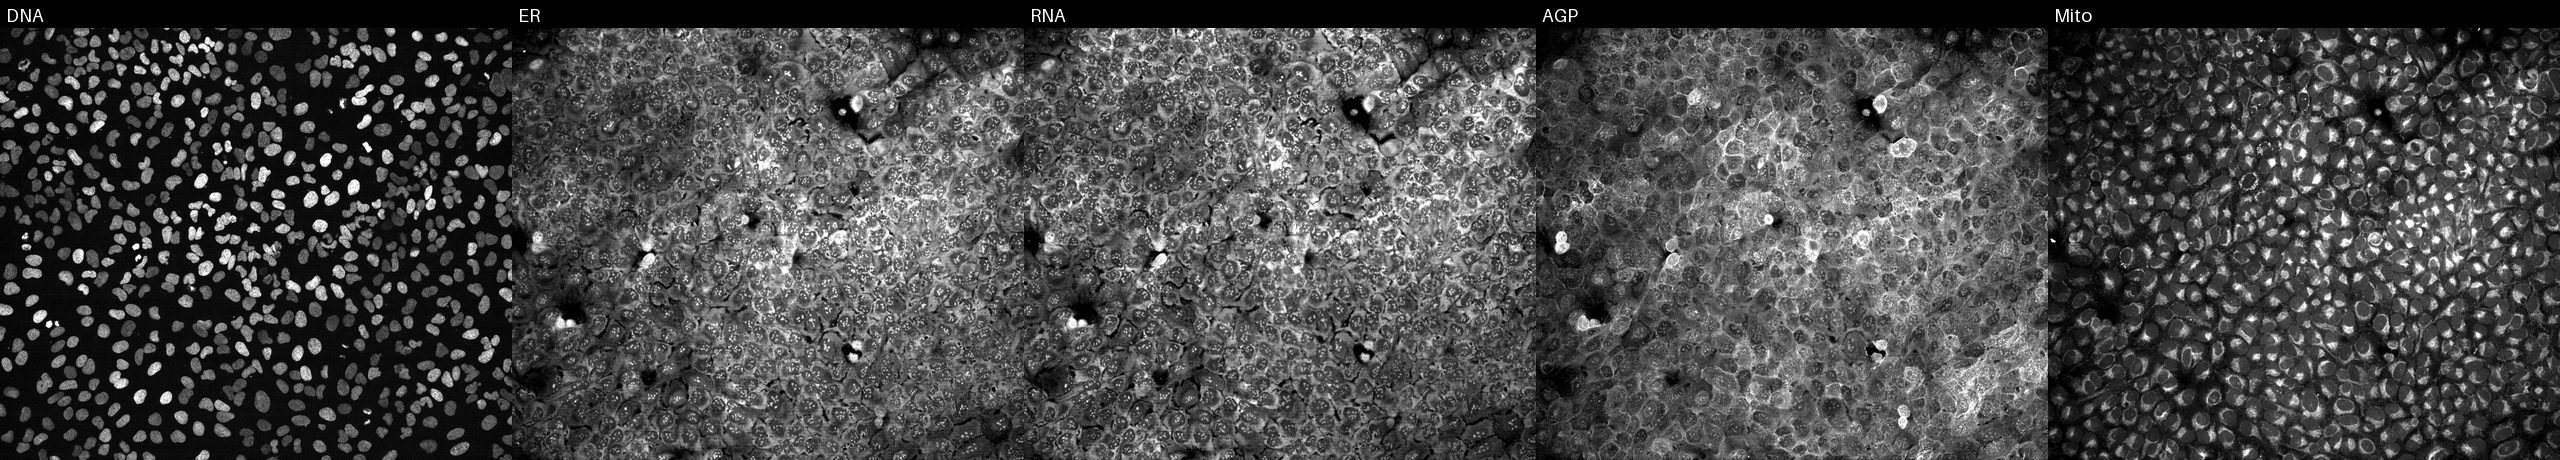
High-content fluorescence microscopy (Cell Painting). Cell line: U2OS. Perturbation: following CRISPR knockout of ABCG1. The five panels, left to right, show DNA, ER, RNA, AGP, and Mito. Source 13, plate CP-CC9-R4-04, well H10.